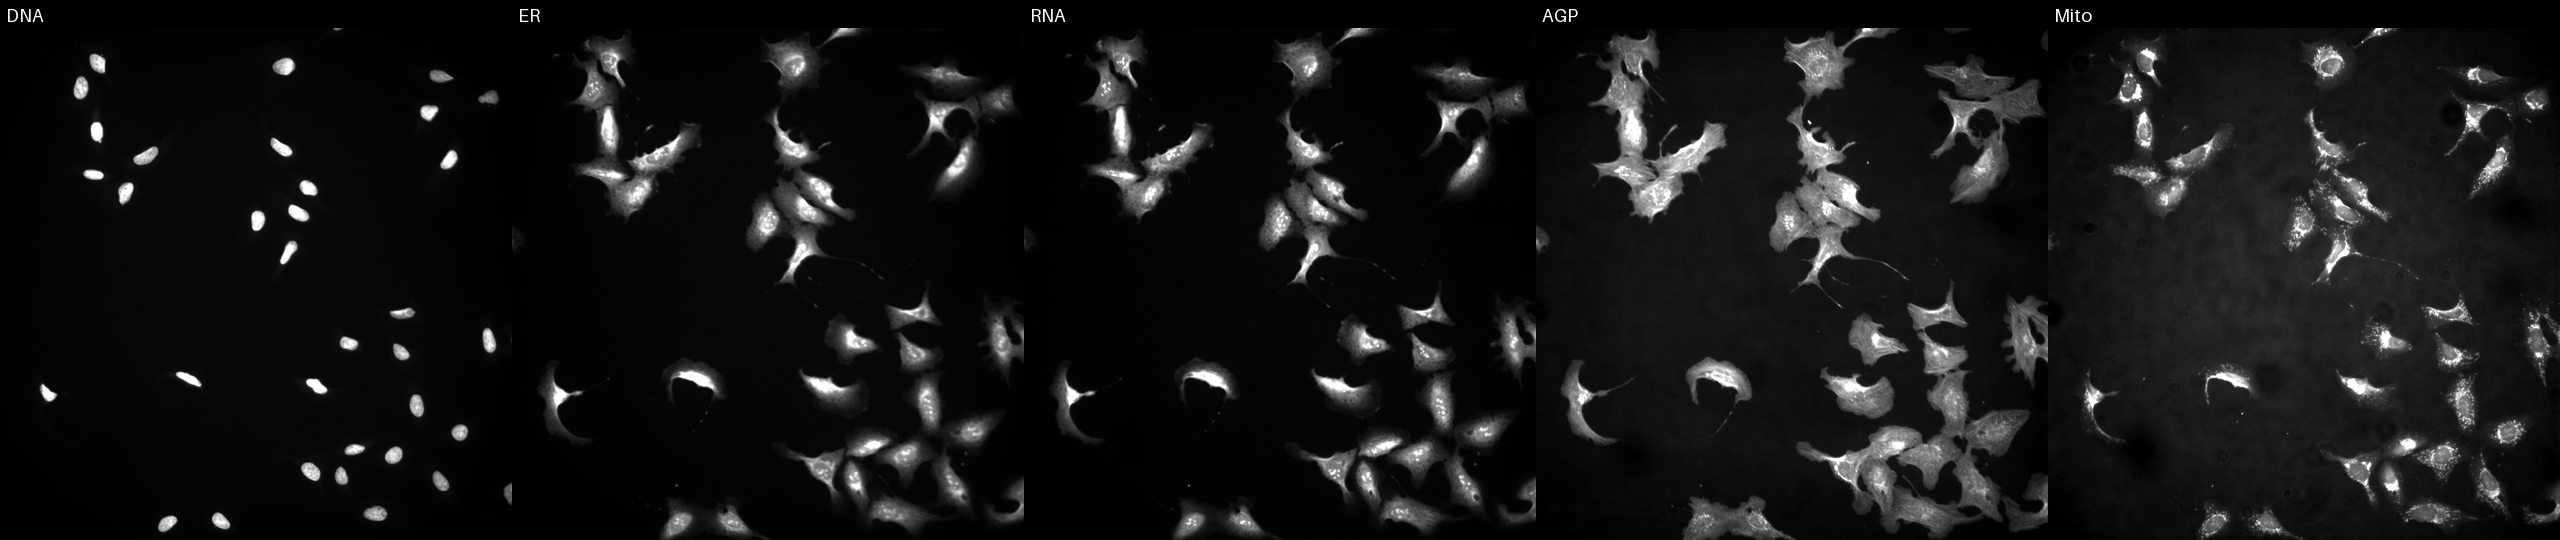
JUMP Cell Painting — ORF plate. U2OS cells overexpressing HAUS1 via ORF transduction. From left to right: Hoechst 33342, concanavalin A, SYTO 14, phalloidin and WGA, MitoTracker.